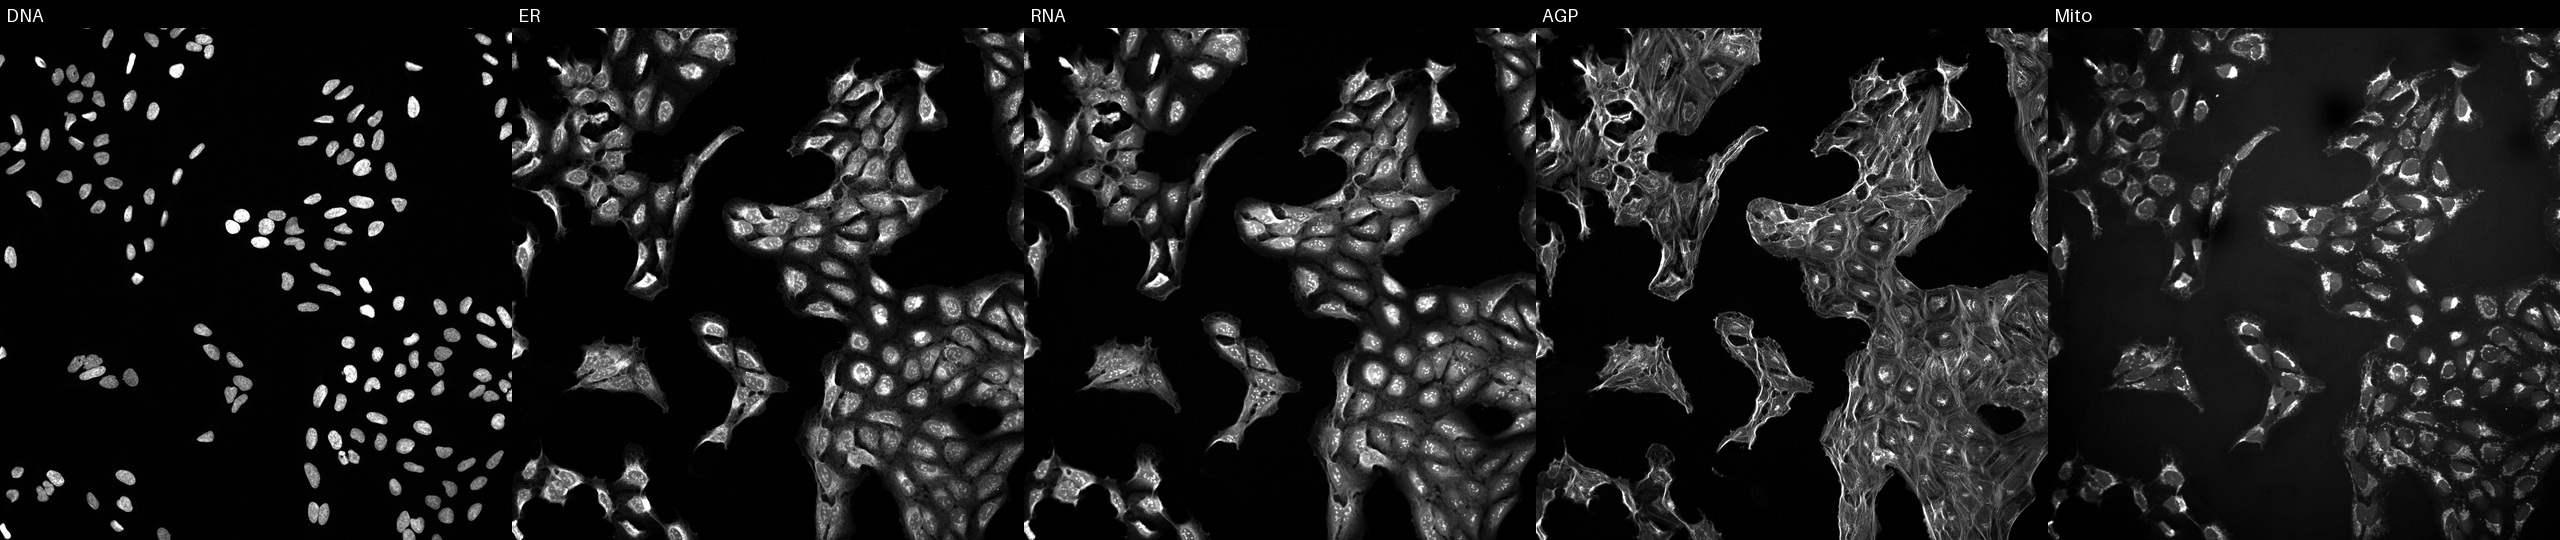
JUMP Cell Painting — TARGET2 plate. U2OS cells perturbed with a small-molecule compound (InChIKey MJVAVZPDRWSRRC-UHFFFAOYSA-N) (JUMP id JCP2022_054618). Channels (left→right): DNA, ER, RNA, AGP, and Mito.